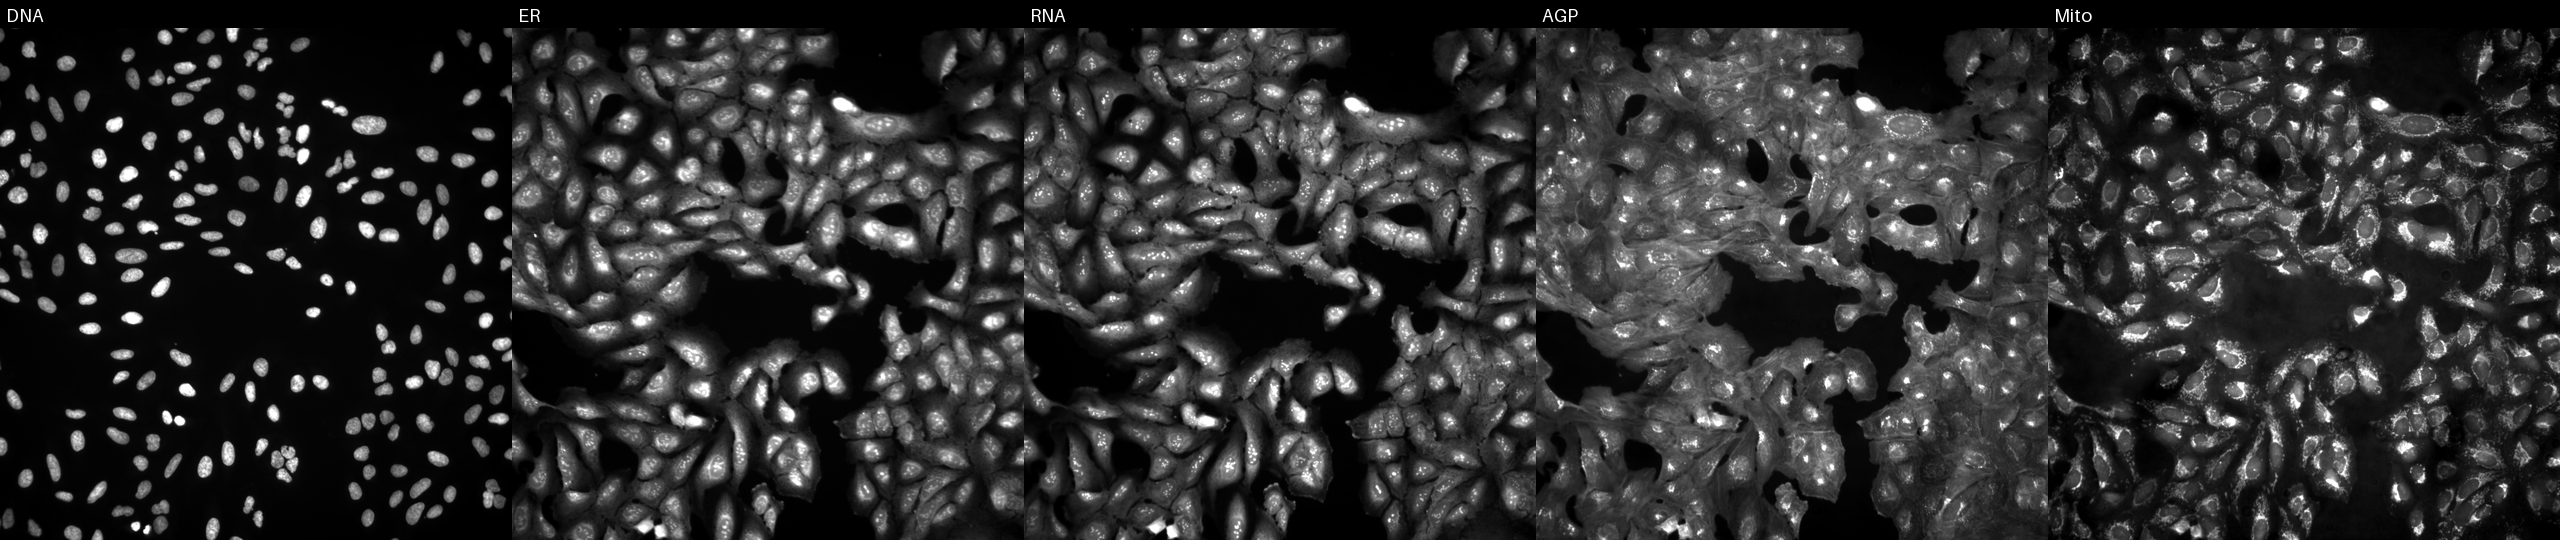
JUMP Cell Painting — ORF plate. U2OS cells untreated (empty-well control). From left to right: DNA (nuclei); ER (endoplasmic reticulum); RNA (nucleoli and cytoplasmic RNA); AGP (actin cytoskeleton, Golgi, and plasma membrane); Mito (mitochondria).